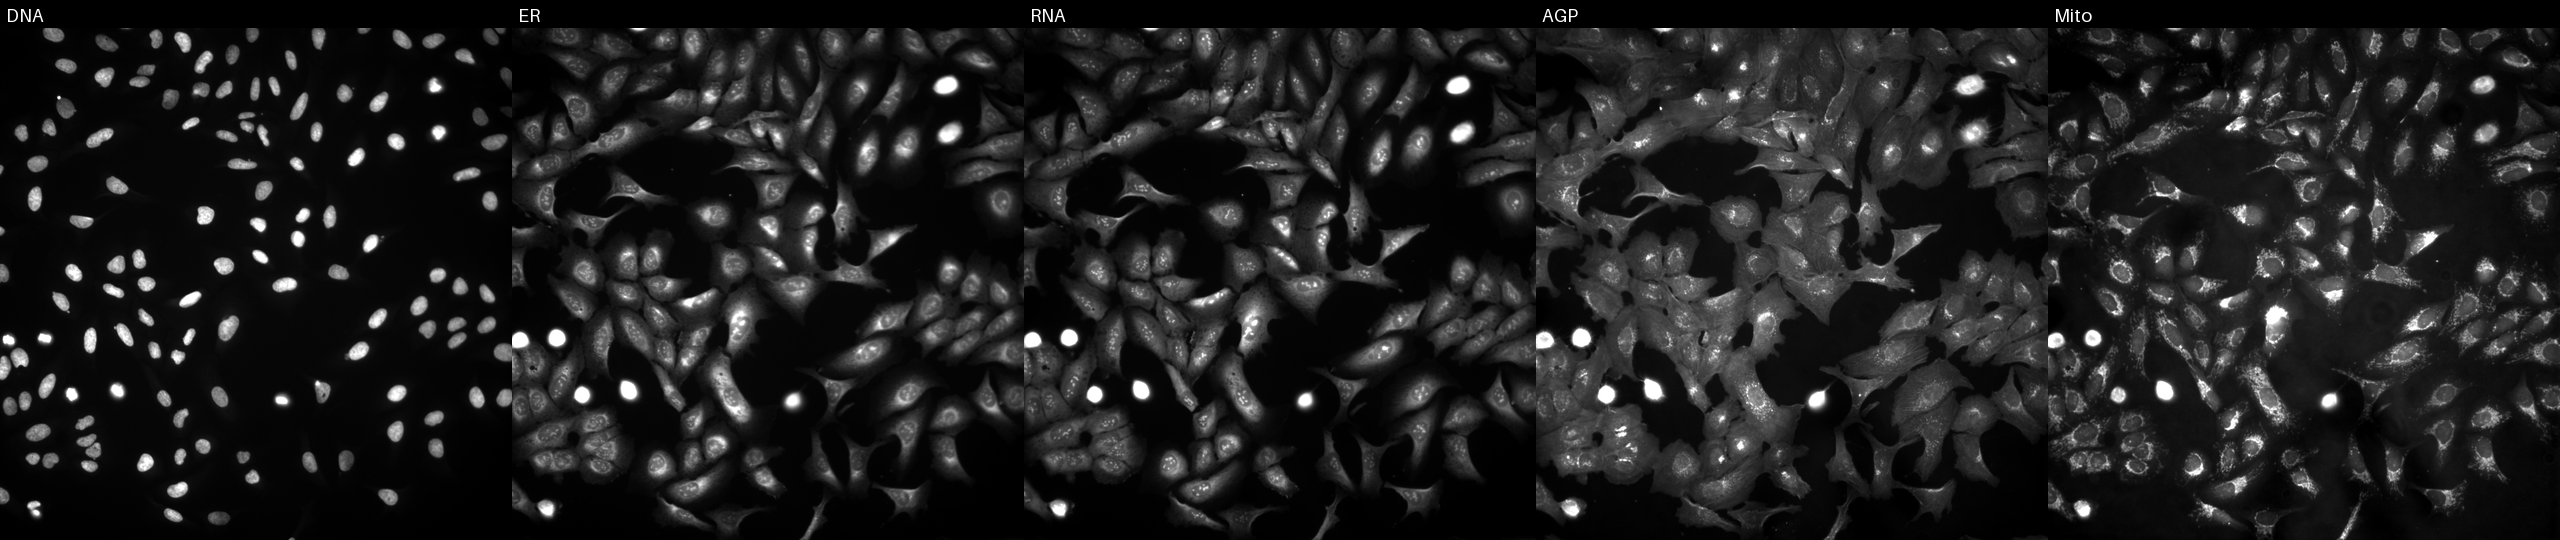
Five-channel Cell Painting image of U2OS cells expressing BFP (ORF negative control). Panels show, left to right, Hoechst 33342, concanavalin A, SYTO 14, phalloidin and WGA, MitoTracker.